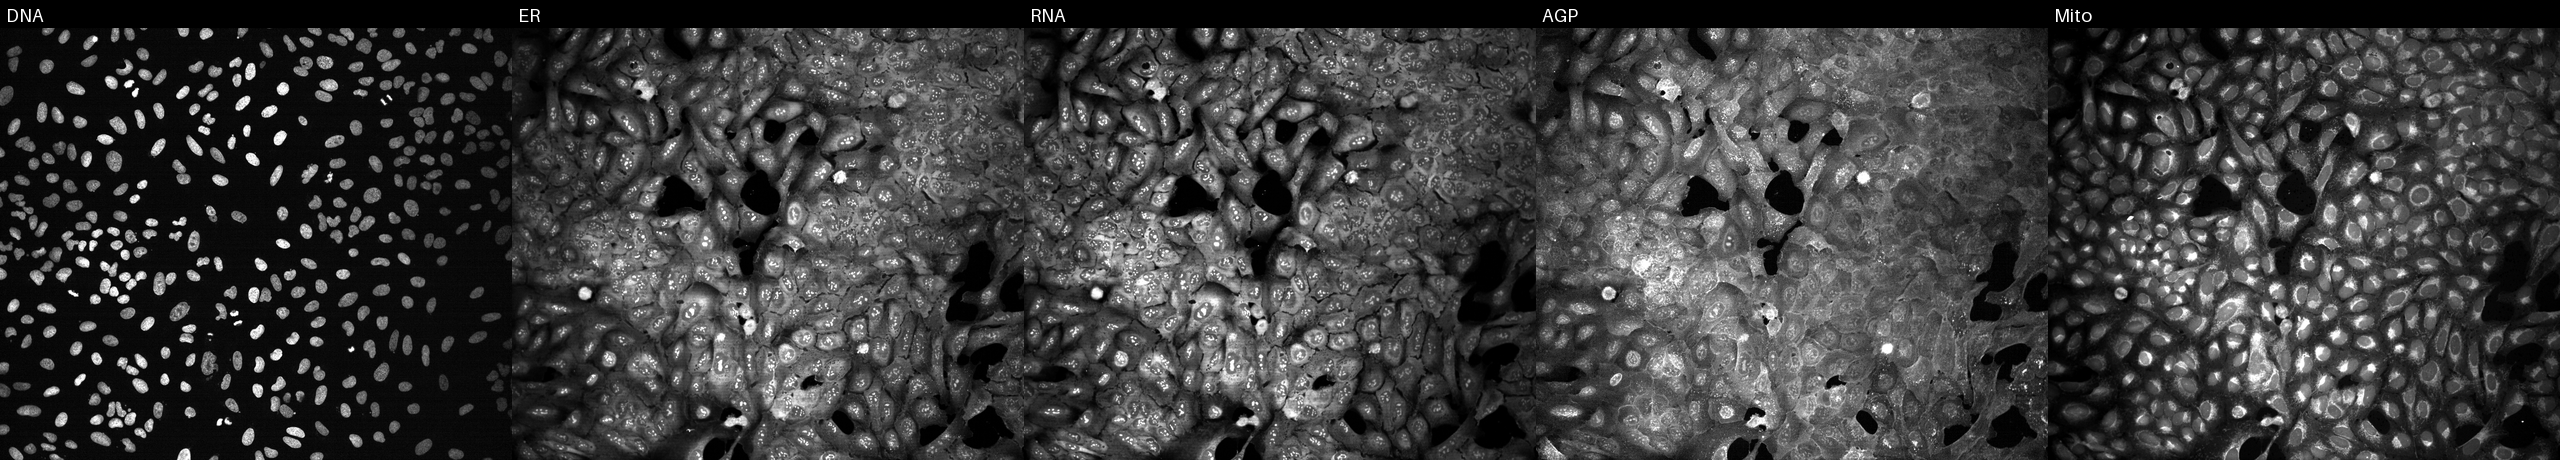
Five-channel Cell Painting image of U2OS cells following CRISPR knockout of HLA-E (JUMP id JCP2022_803132). The five panels, left to right, show Hoechst 33342, concanavalin A, SYTO 14, phalloidin and WGA, MitoTracker.